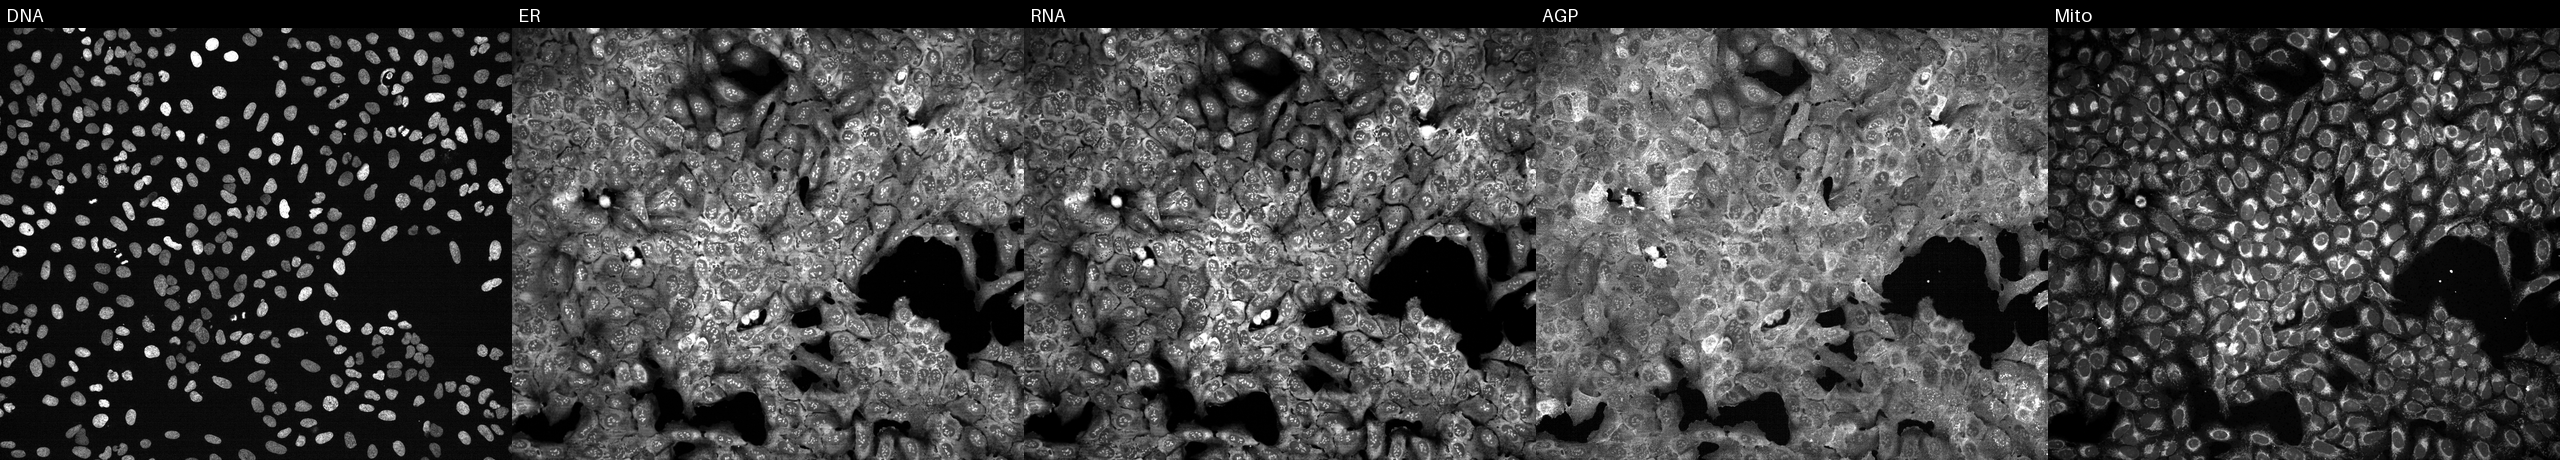
U2OS cells, Cell Painting assay, with AMPD1 knocked out by CRISPR (JUMP id JCP2022_800441). From left to right: Hoechst 33342, concanavalin A, SYTO 14, phalloidin and WGA, MitoTracker. Each panel is percentile-stretched 16-bit fluorescence. Source 13, plate CP-CC9-R3-02, well L12.